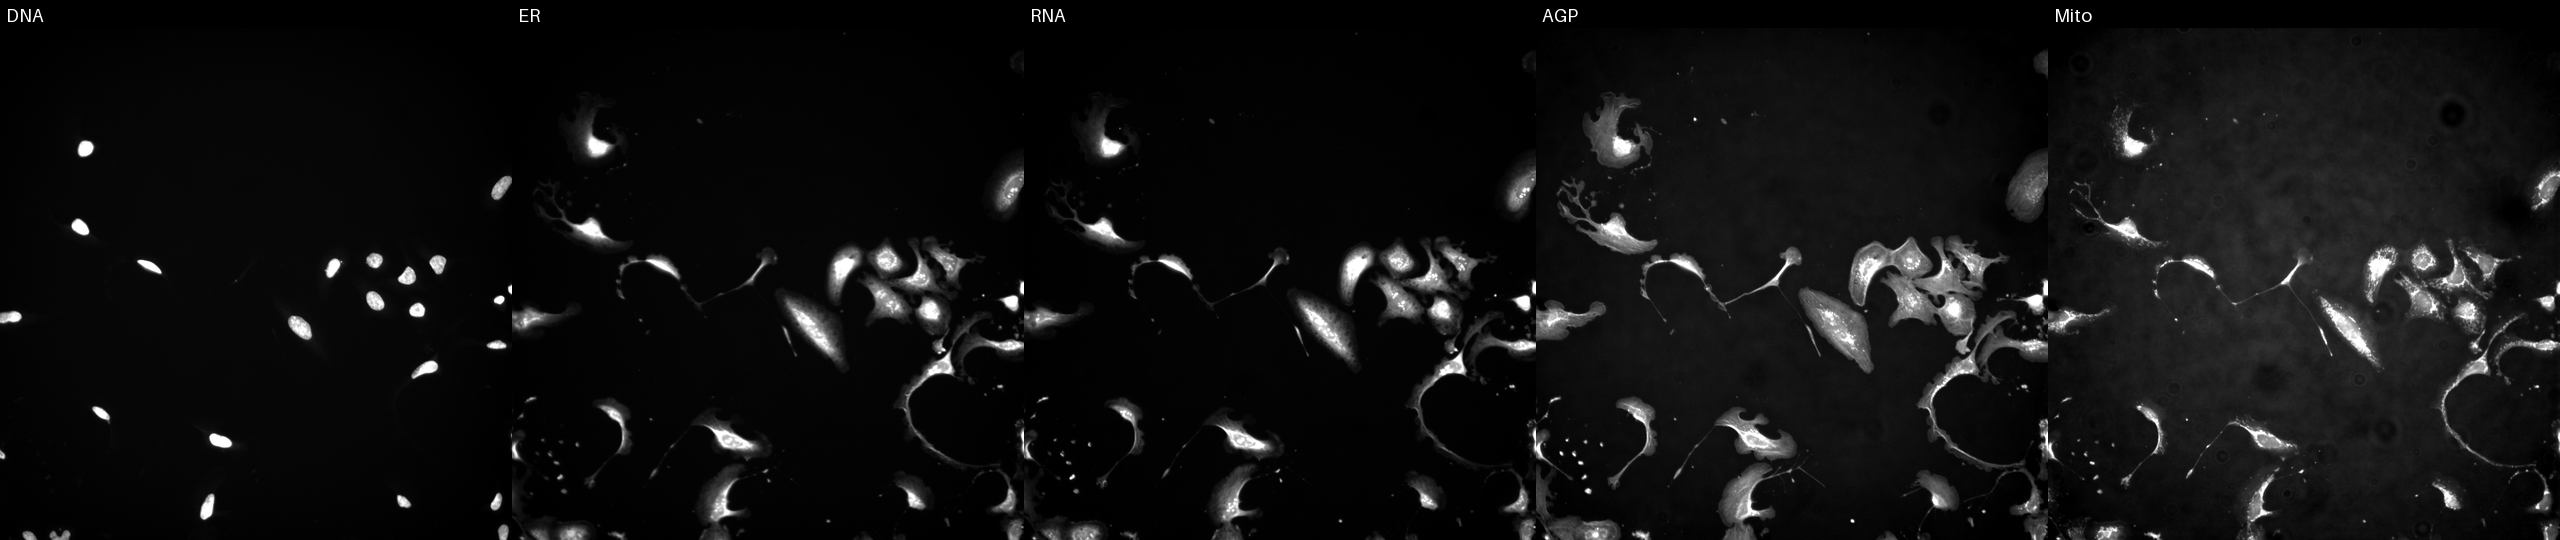
This image strip shows the five Cell Painting channels for a single field of U2OS cells overexpressing CRKL via ORF transduction (JUMP id JCP2022_913627). Channels (left→right): Hoechst 33342, concanavalin A, SYTO 14, phalloidin and WGA, MitoTracker. Source 4, plate BR00123945, well K06.